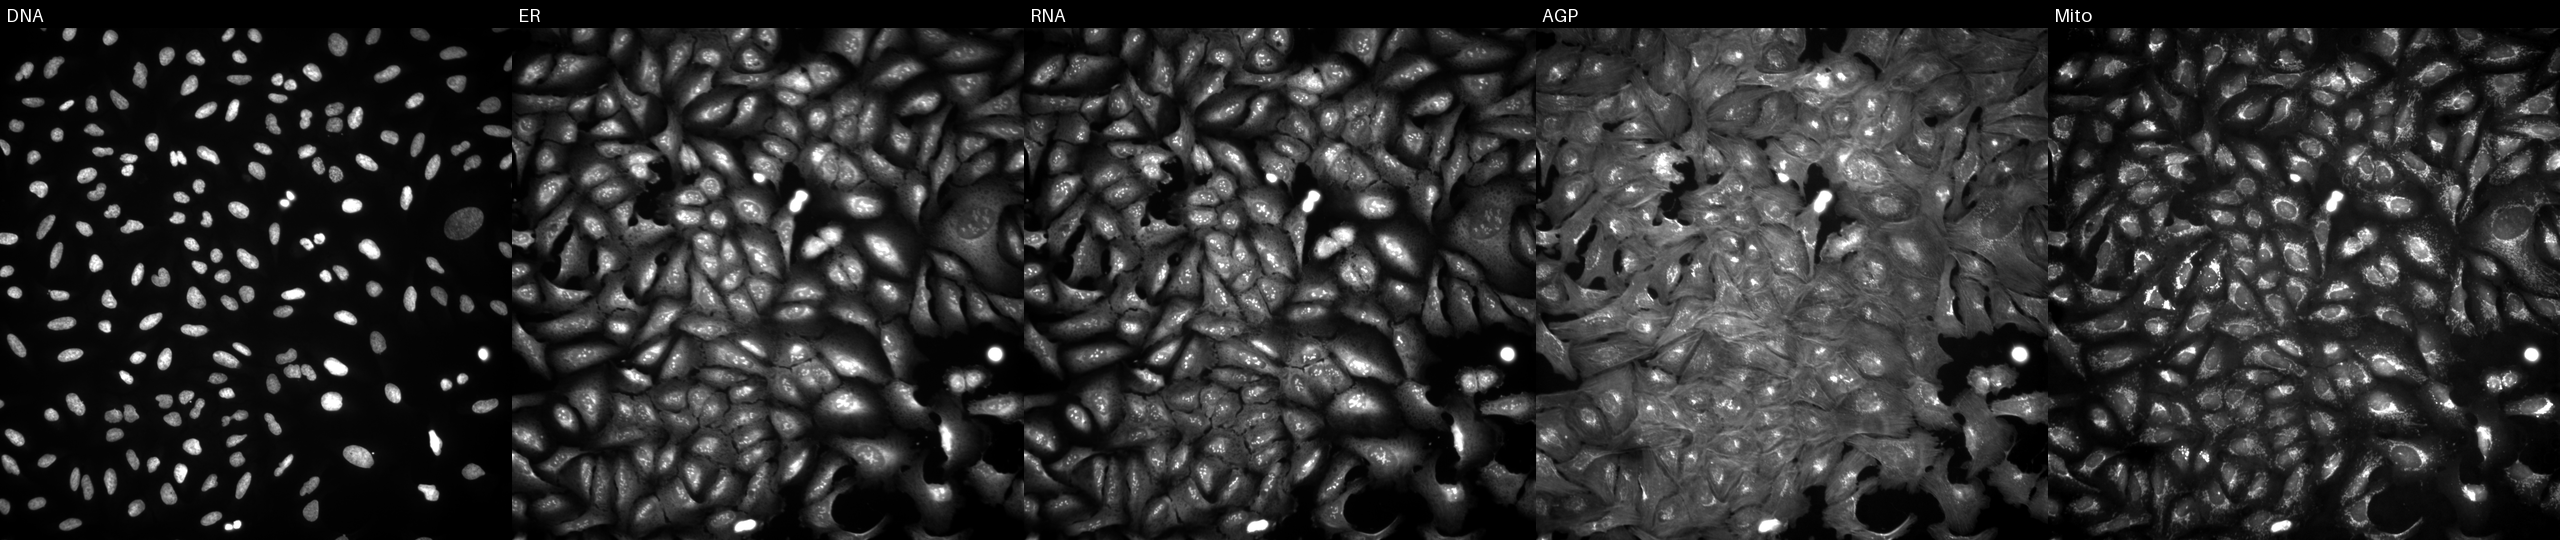
JUMP Cell Painting — ORF plate. U2OS cells in an empty control well (no perturbation) (JUMP id JCP2022_999999). From left to right: DNA (nuclei); ER (endoplasmic reticulum); RNA (nucleoli and cytoplasmic RNA); AGP (actin cytoskeleton, Golgi, and plasma membrane); Mito (mitochondria). Source 4, plate BR00124784, well D16.